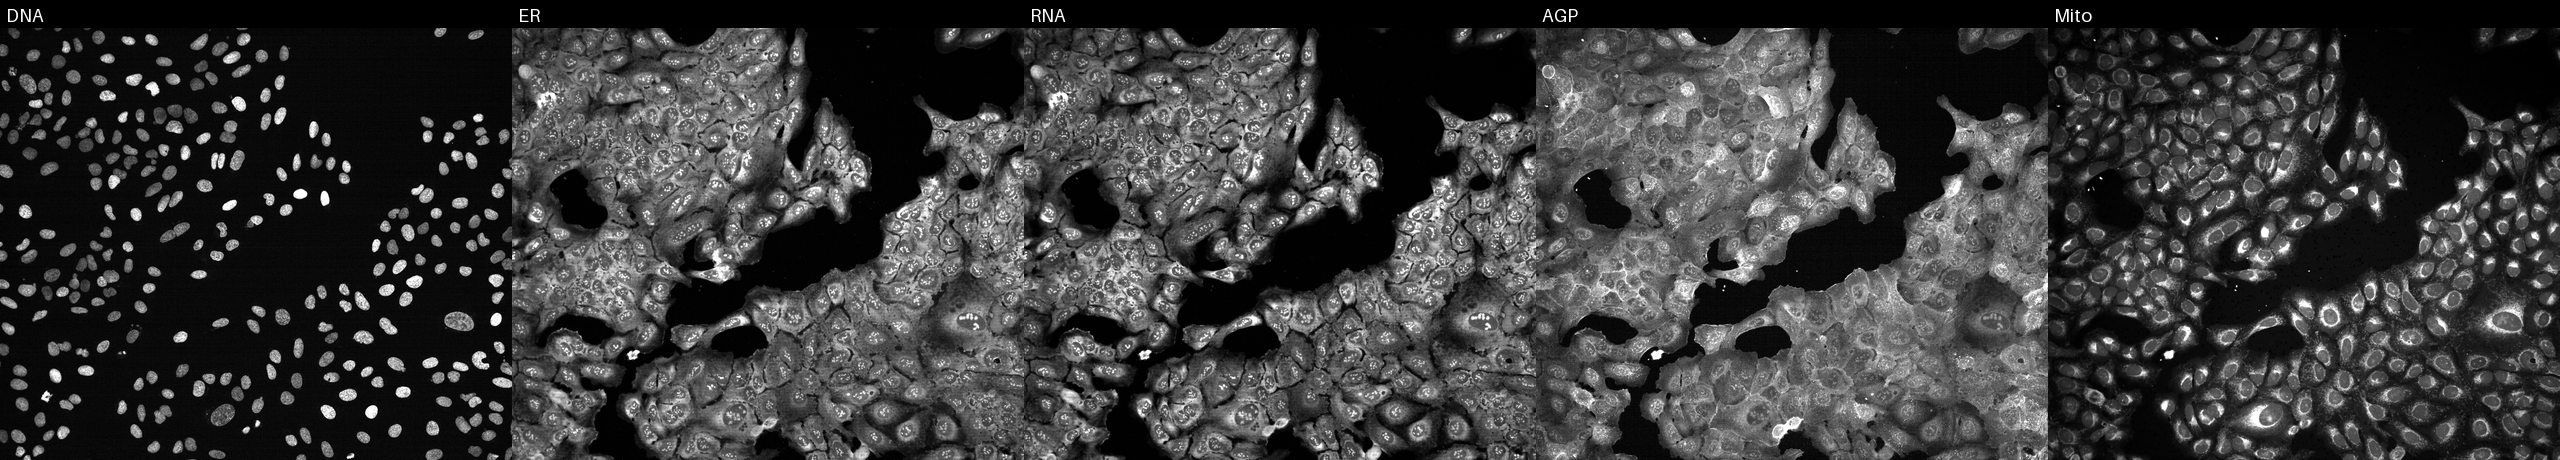
This image strip shows the five Cell Painting channels for a single field of U2OS cells with APOBEC3D knocked out by CRISPR. Channels (left→right): DNA (nuclei); ER (endoplasmic reticulum); RNA (nucleoli and cytoplasmic RNA); AGP (actin cytoskeleton, Golgi, and plasma membrane); Mito (mitochondria).